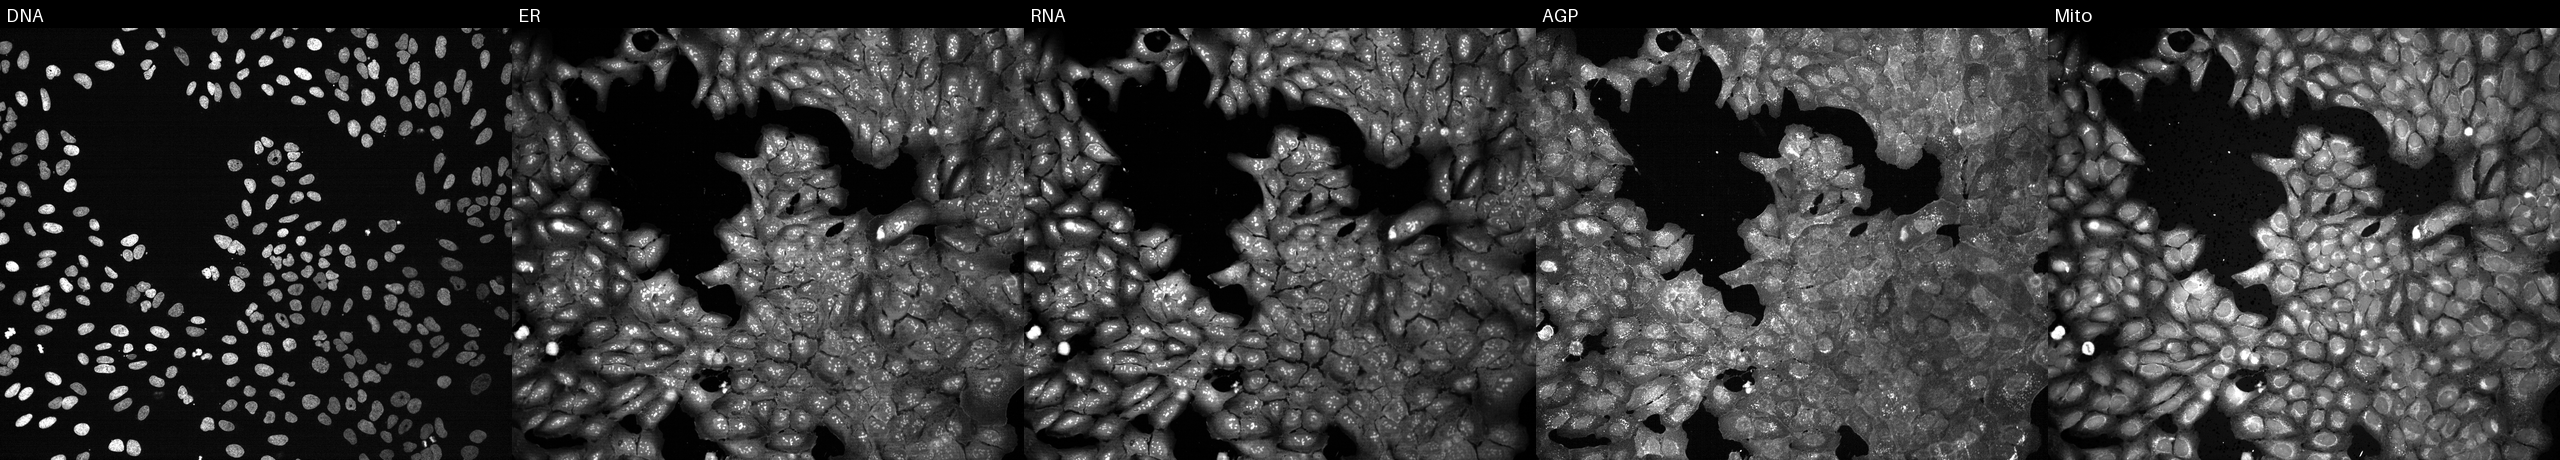
From left to right: Hoechst 33342, concanavalin A, SYTO 14, phalloidin and WGA, MitoTracker. U2OS osteosarcoma cells CRISPR-edited to disrupt POLR3A (JUMP id JCP2022_805354). Cell Painting assay, JUMP-CP dataset.